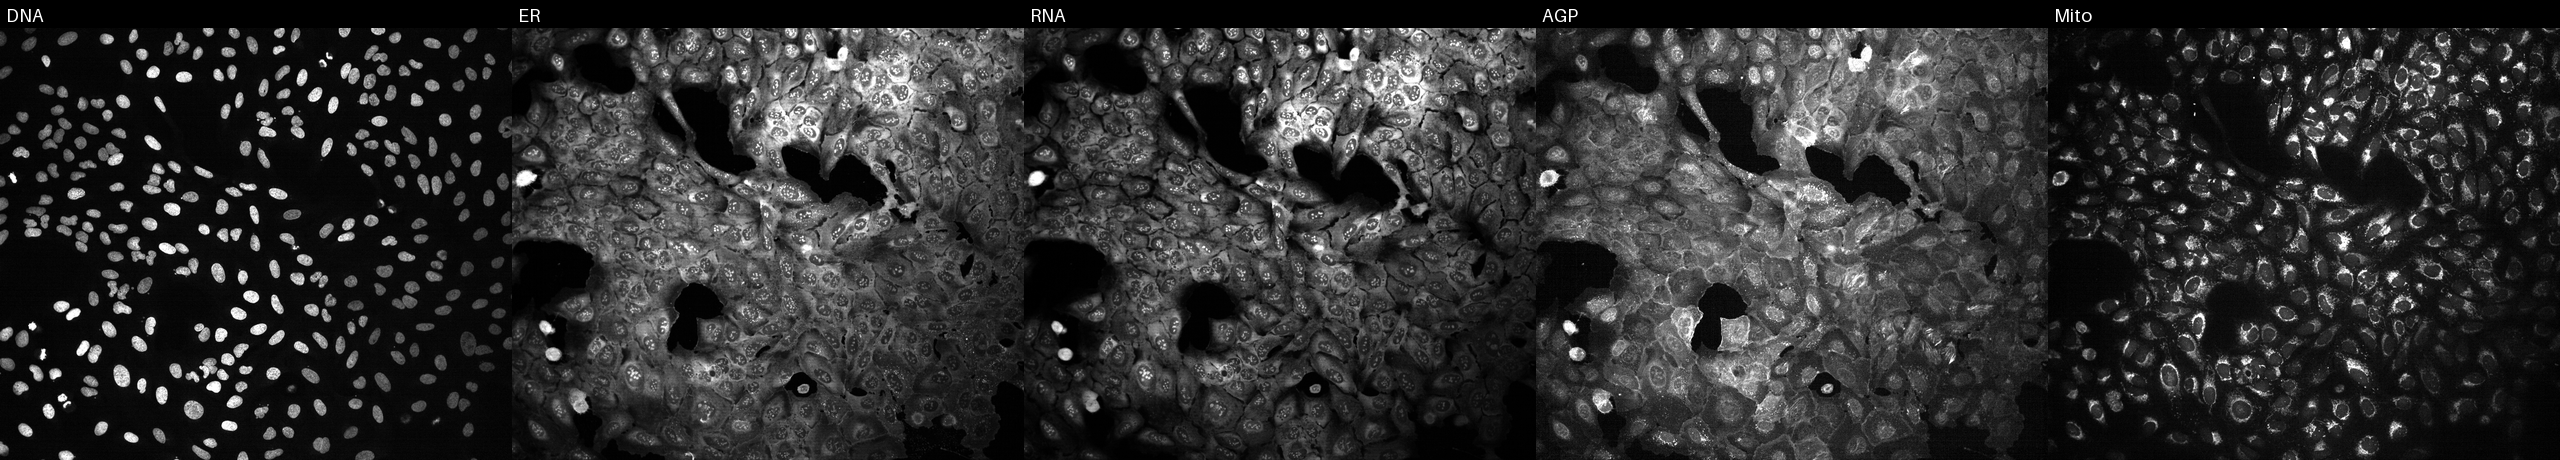
High-content fluorescence microscopy (Cell Painting). Cell line: U2OS. Perturbation: with DNPH1 knocked out by CRISPR. From left to right: DNA (nuclei); ER (endoplasmic reticulum); RNA (nucleoli and cytoplasmic RNA); AGP (actin cytoskeleton, Golgi, and plasma membrane); Mito (mitochondria).